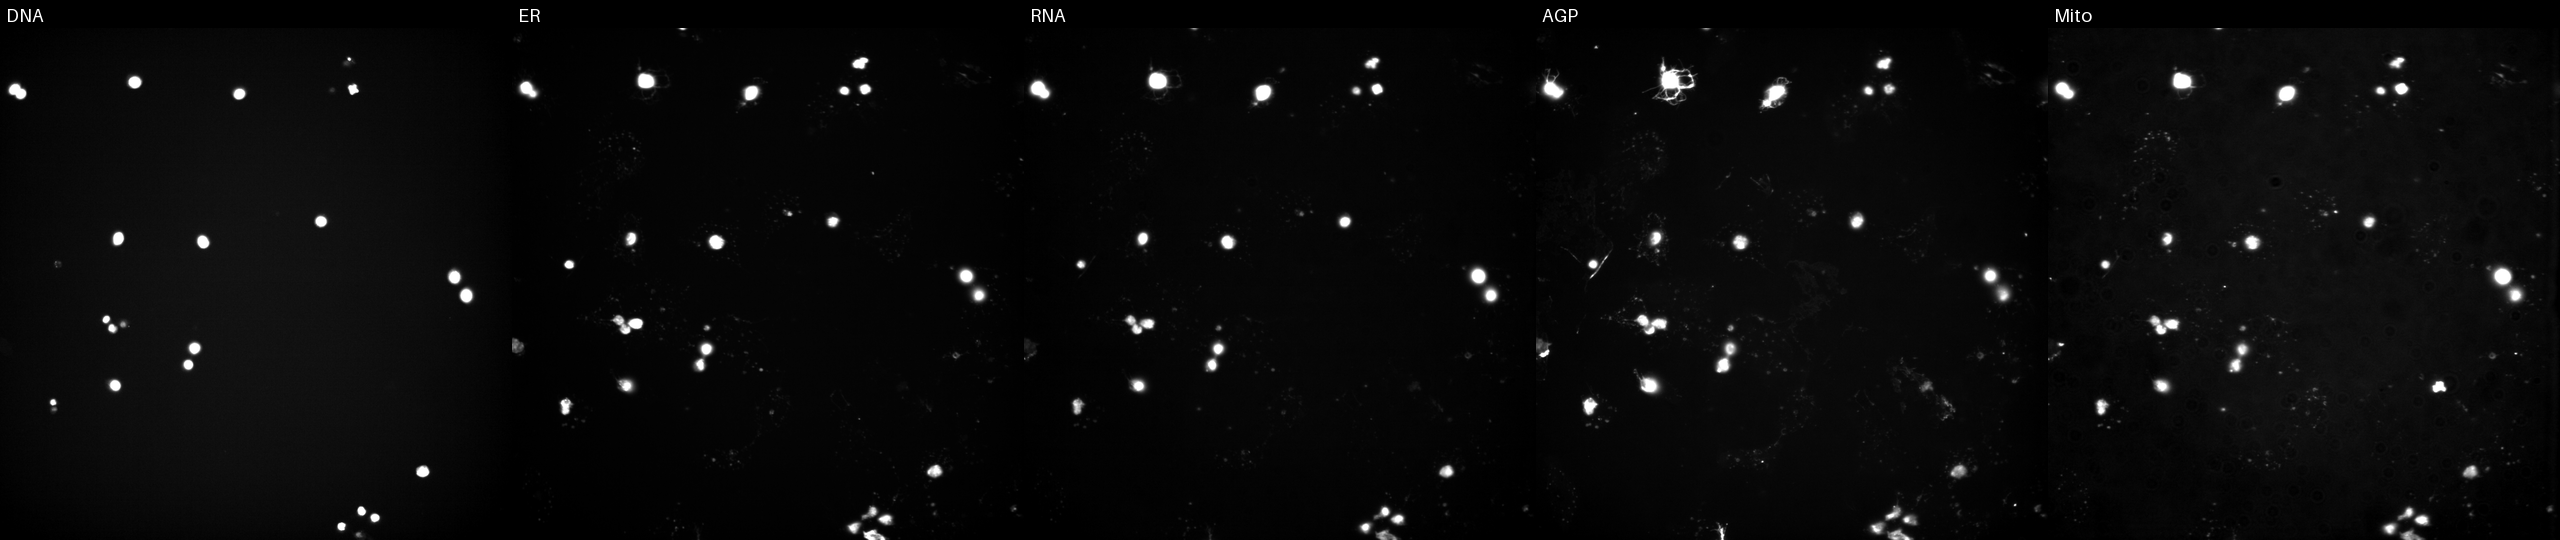
U2OS cells, Cell Painting assay, perturbed with a small-molecule compound (InChIKey IAYGCINLNONXHY-UHFFFAOYSA-N) [SMILES: NC(=O)Nc1cc(-c2cccc(F)c2)sc1C(=O)NC1CCCNC1] (JUMP id JCP2022_033914). Panels show, left to right, DNA, ER, RNA, AGP, and Mito. Each panel is percentile-stretched 16-bit fluorescence.